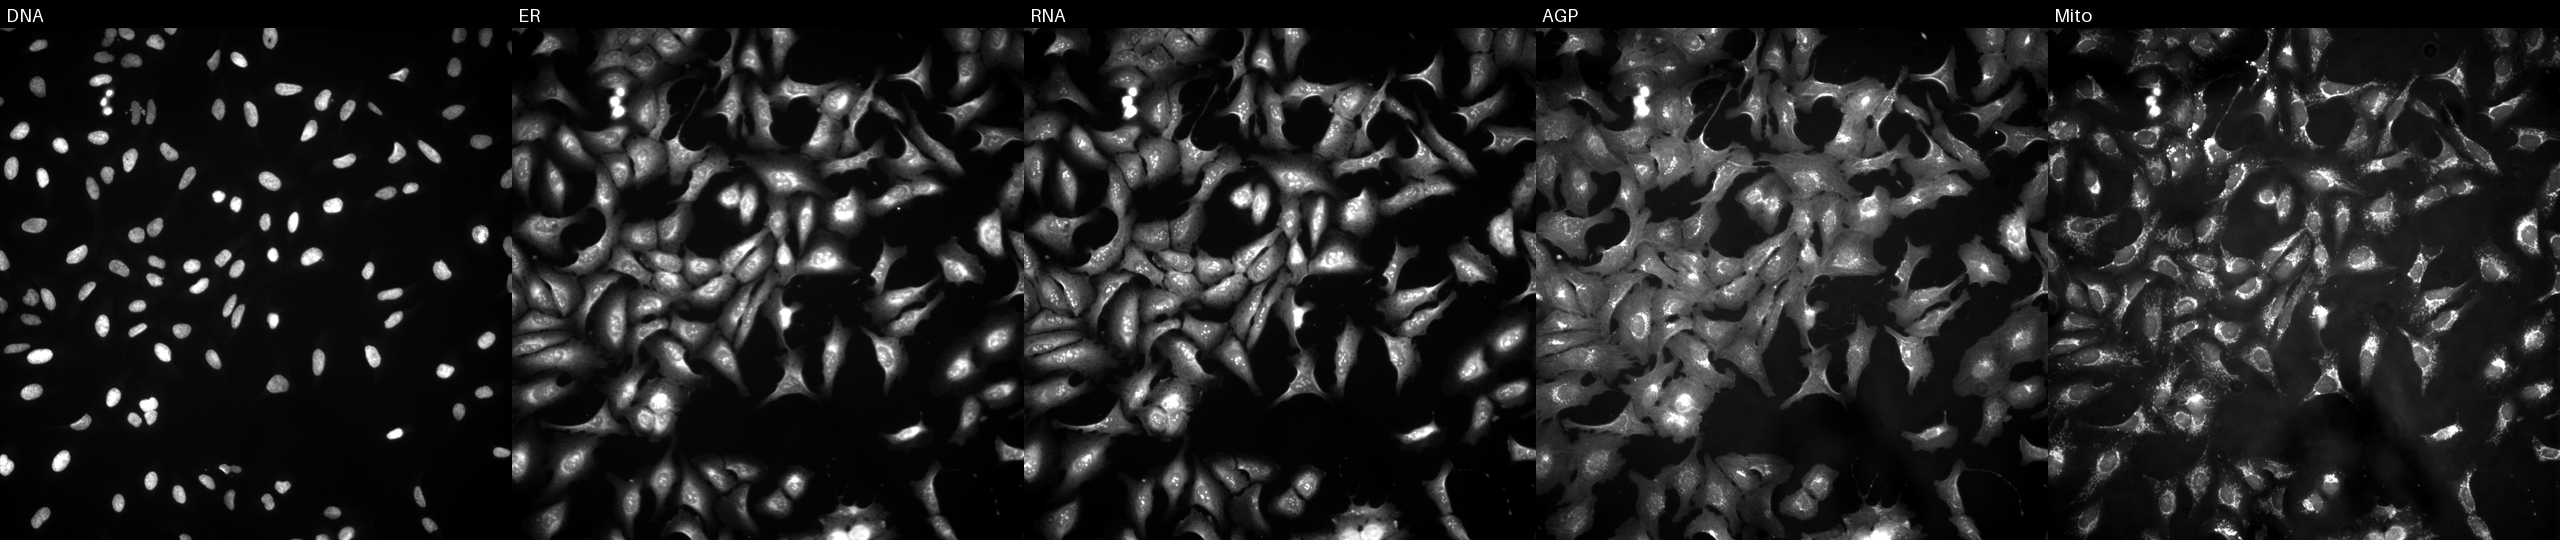
U2OS cells, Cell Painting assay, expressing HcRed (ORF negative control). From left to right: Hoechst 33342, concanavalin A, SYTO 14, phalloidin and WGA, MitoTracker. Each panel is percentile-stretched 16-bit fluorescence. Source 4, plate BR00121543, well K11.